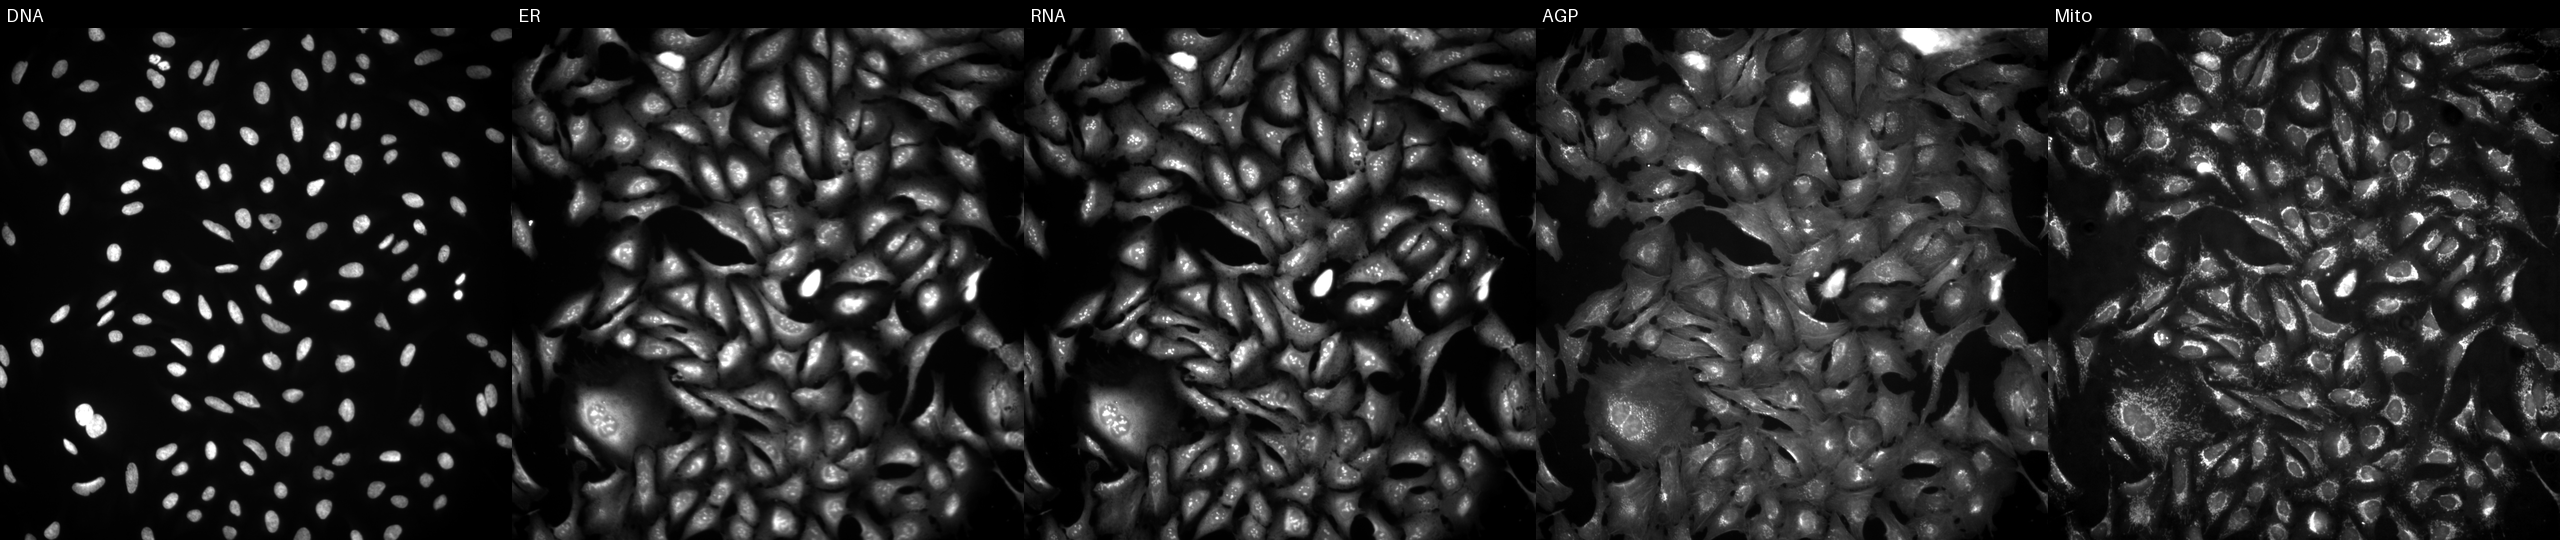
High-content fluorescence microscopy (Cell Painting). Cell line: U2OS. Perturbation: overexpressing DENND2D via ORF transduction (JUMP id JCP2022_903891). From left to right: DNA, ER, RNA, AGP, and Mito.